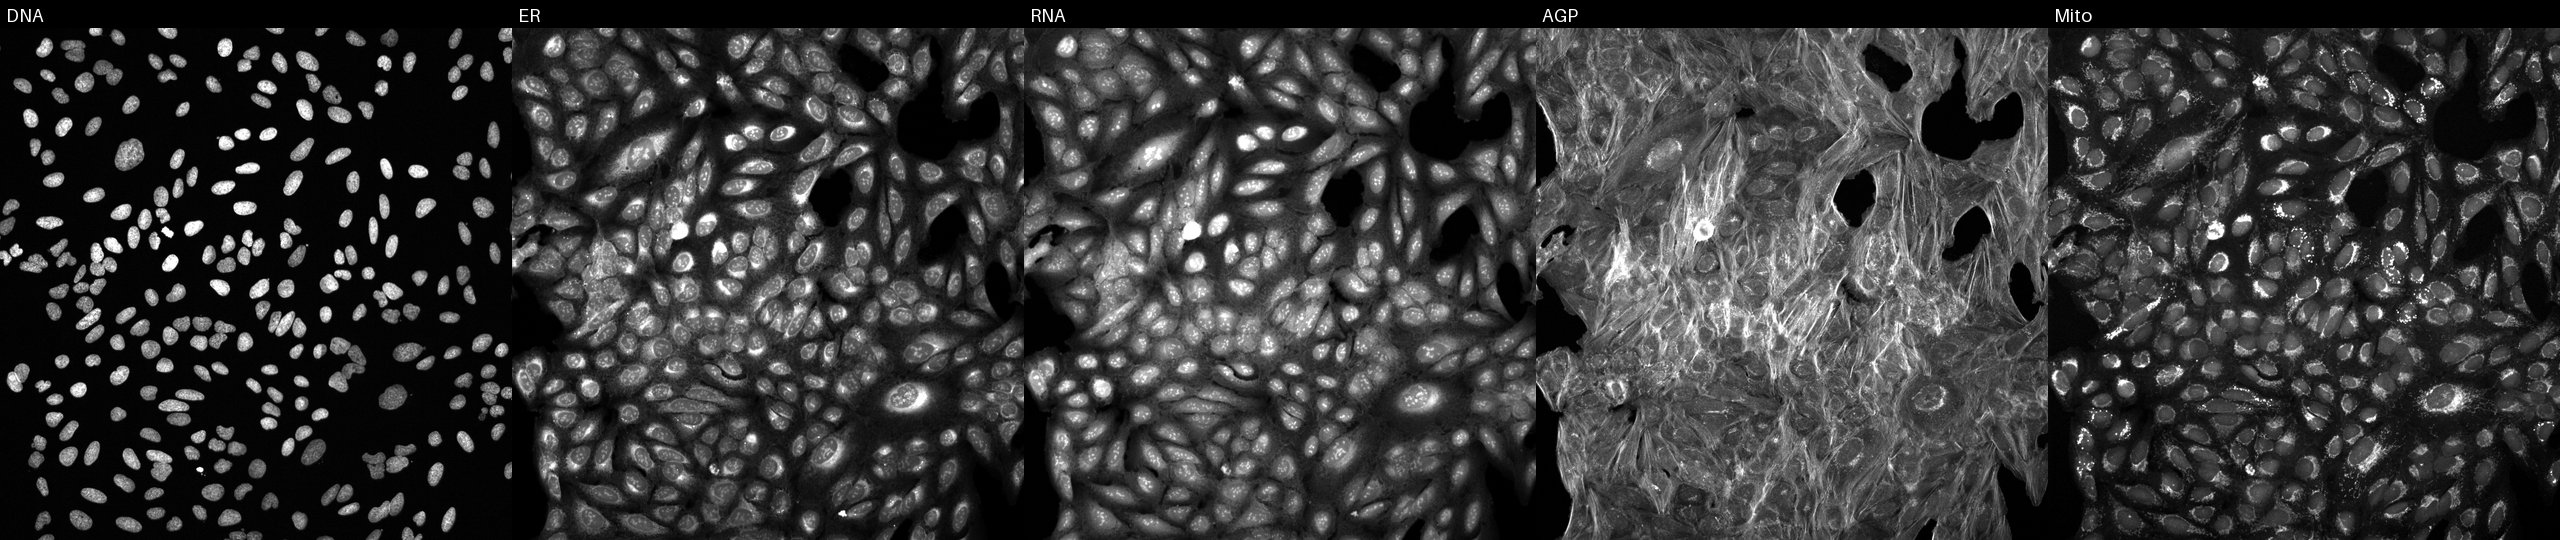
This image strip shows the five Cell Painting channels for a single field of U2OS cells perturbed with a small-molecule compound (InChIKey XNACIITYGJJNAJ-UHFFFAOYSA-N) (JUMP id JCP2022_104676). The five panels, left to right, show DNA (nuclei); ER (endoplasmic reticulum); RNA (nucleoli and cytoplasmic RNA); AGP (actin cytoskeleton, Golgi, and plasma membrane); Mito (mitochondria).